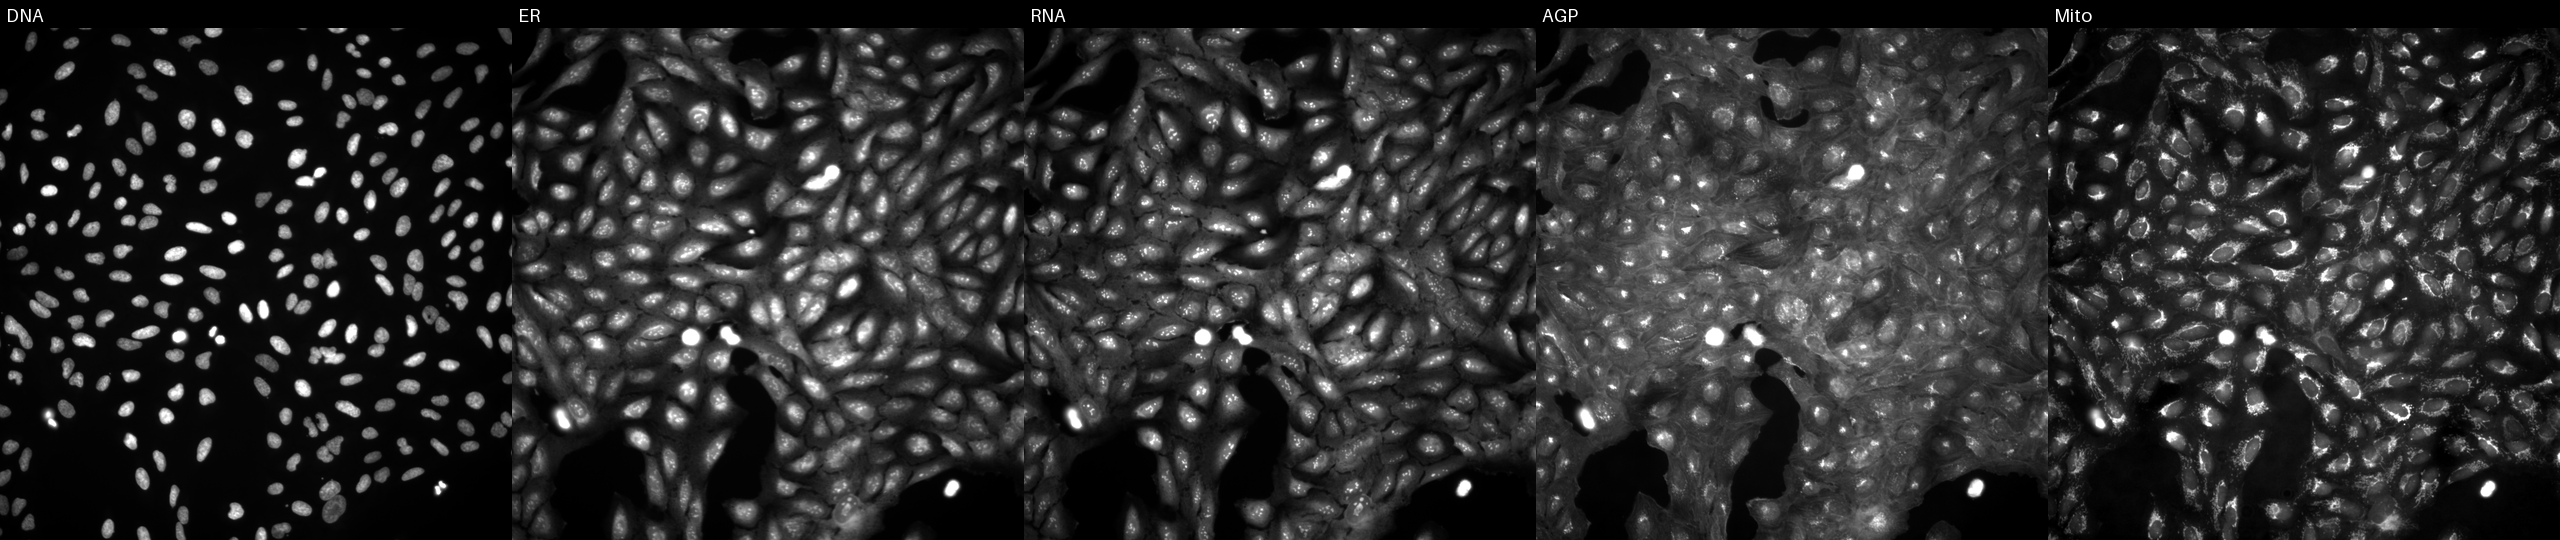
From left to right: DNA (nuclei); ER (endoplasmic reticulum); RNA (nucleoli and cytoplasmic RNA); AGP (actin cytoskeleton, Golgi, and plasma membrane); Mito (mitochondria). U2OS osteosarcoma cells untreated (empty-well control). Cell Painting assay, JUMP-CP dataset.